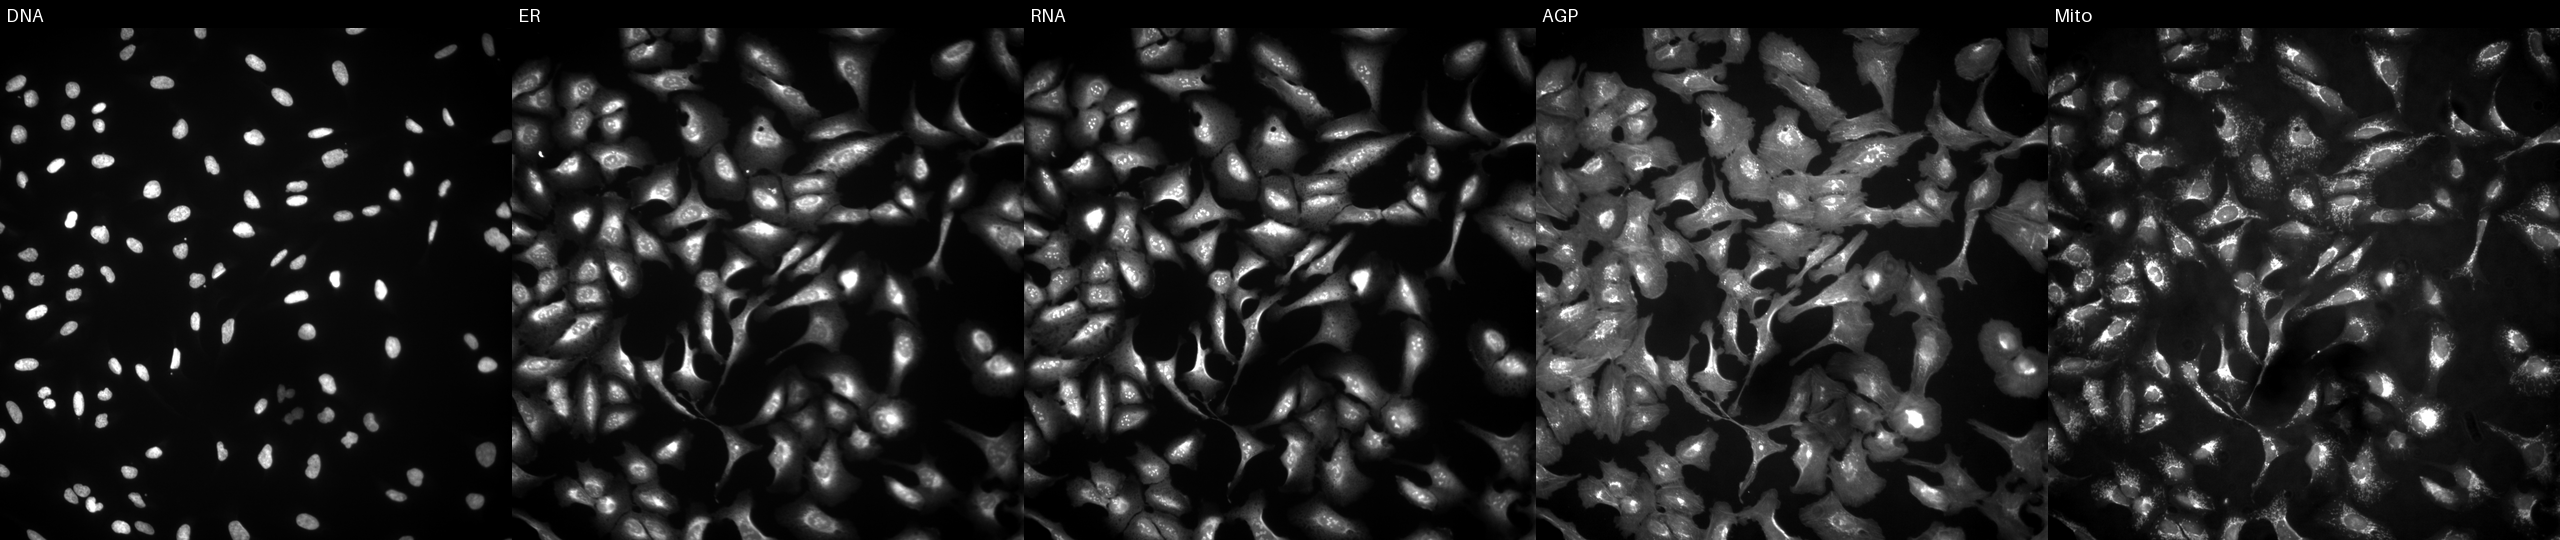
JUMP Cell Painting — ORF plate. U2OS cells overexpressing DDX27 via ORF transduction (JUMP id JCP2022_914881). From left to right: Hoechst 33342, concanavalin A, SYTO 14, phalloidin and WGA, MitoTracker. Source 4, plate BR00124790, well N19.